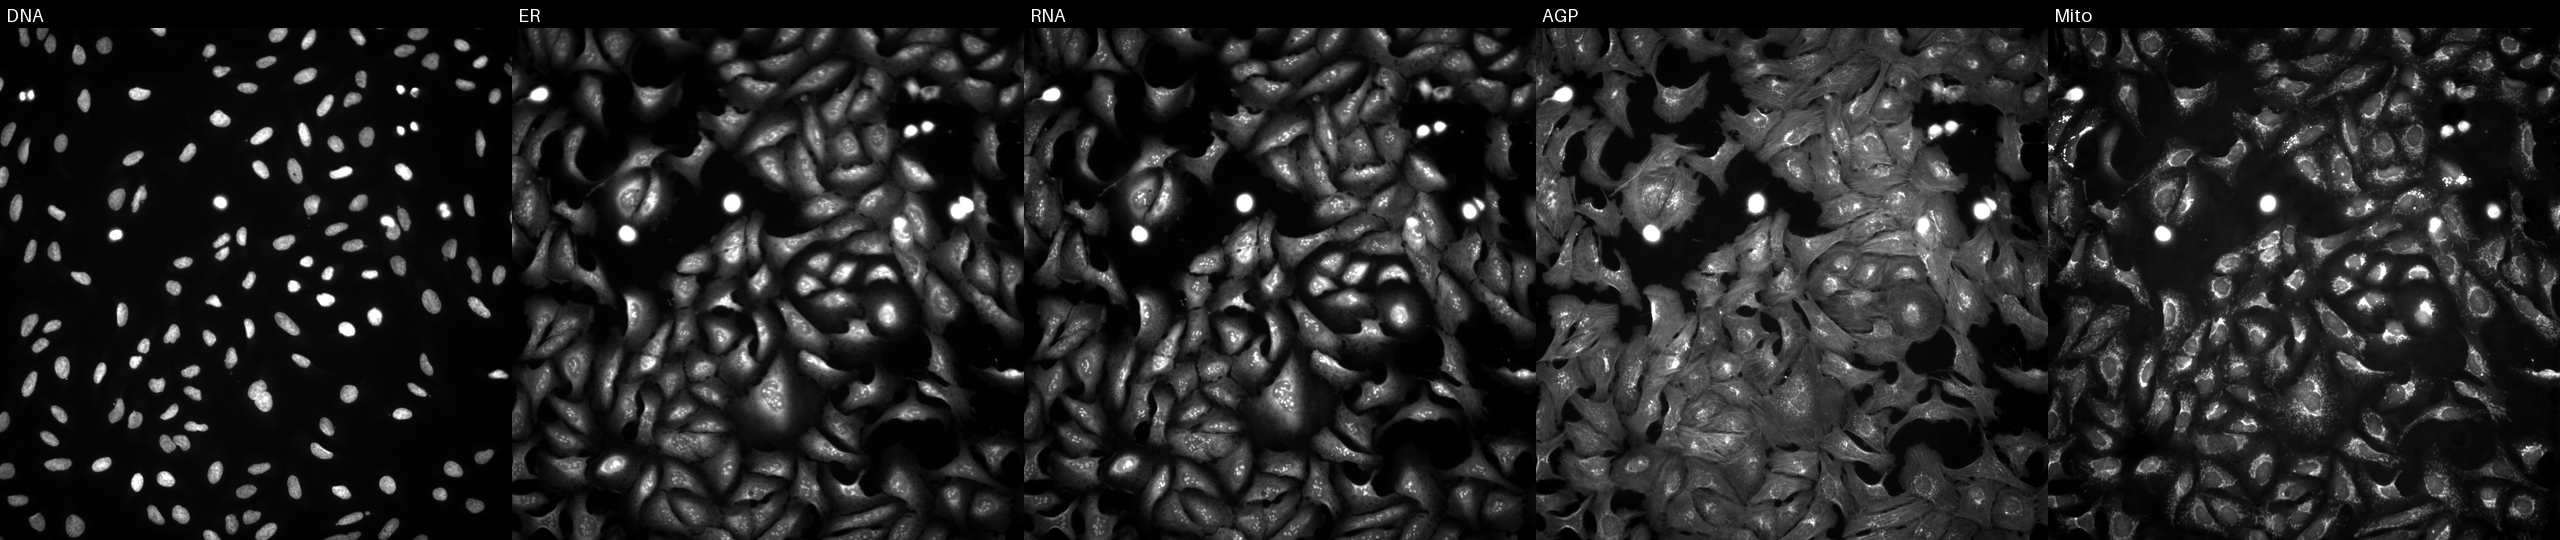
U2OS cells, Cell Painting assay, transduced with an ORF construct for XLOC_010072. Panels show, left to right, DNA (nuclei); ER (endoplasmic reticulum); RNA (nucleoli and cytoplasmic RNA); AGP (actin cytoskeleton, Golgi, and plasma membrane); Mito (mitochondria). Each panel is percentile-stretched 16-bit fluorescence.